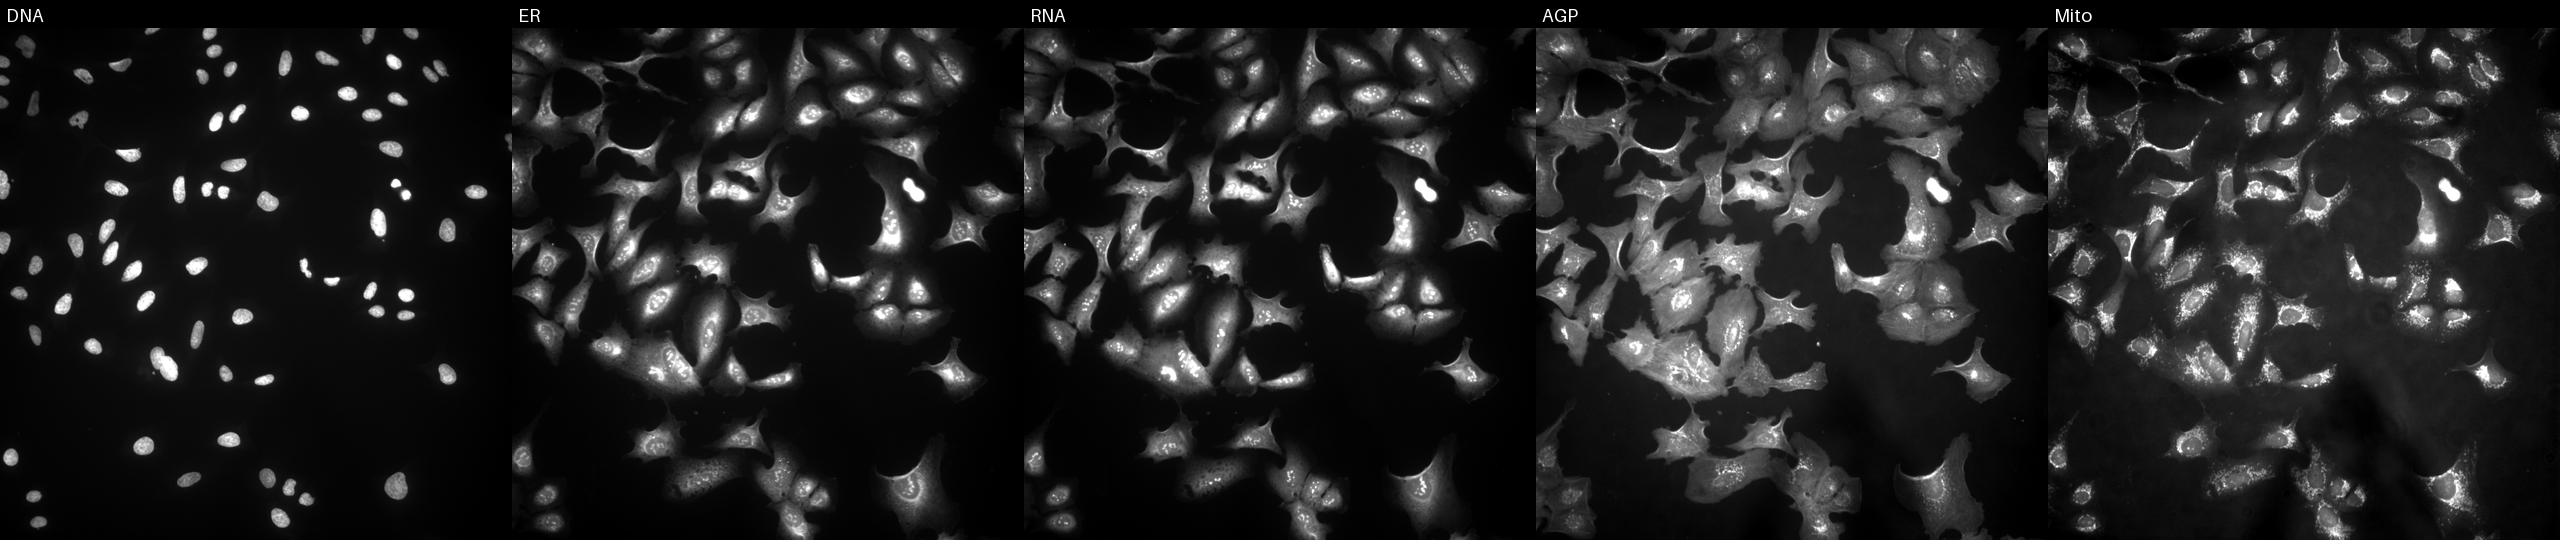
Five-channel Cell Painting image of U2OS cells with HYAL3 overexpressed (ORF). Channels (left→right): DNA (nuclei); ER (endoplasmic reticulum); RNA (nucleoli and cytoplasmic RNA); AGP (actin cytoskeleton, Golgi, and plasma membrane); Mito (mitochondria). Source 4, plate BR00123506, well G10.